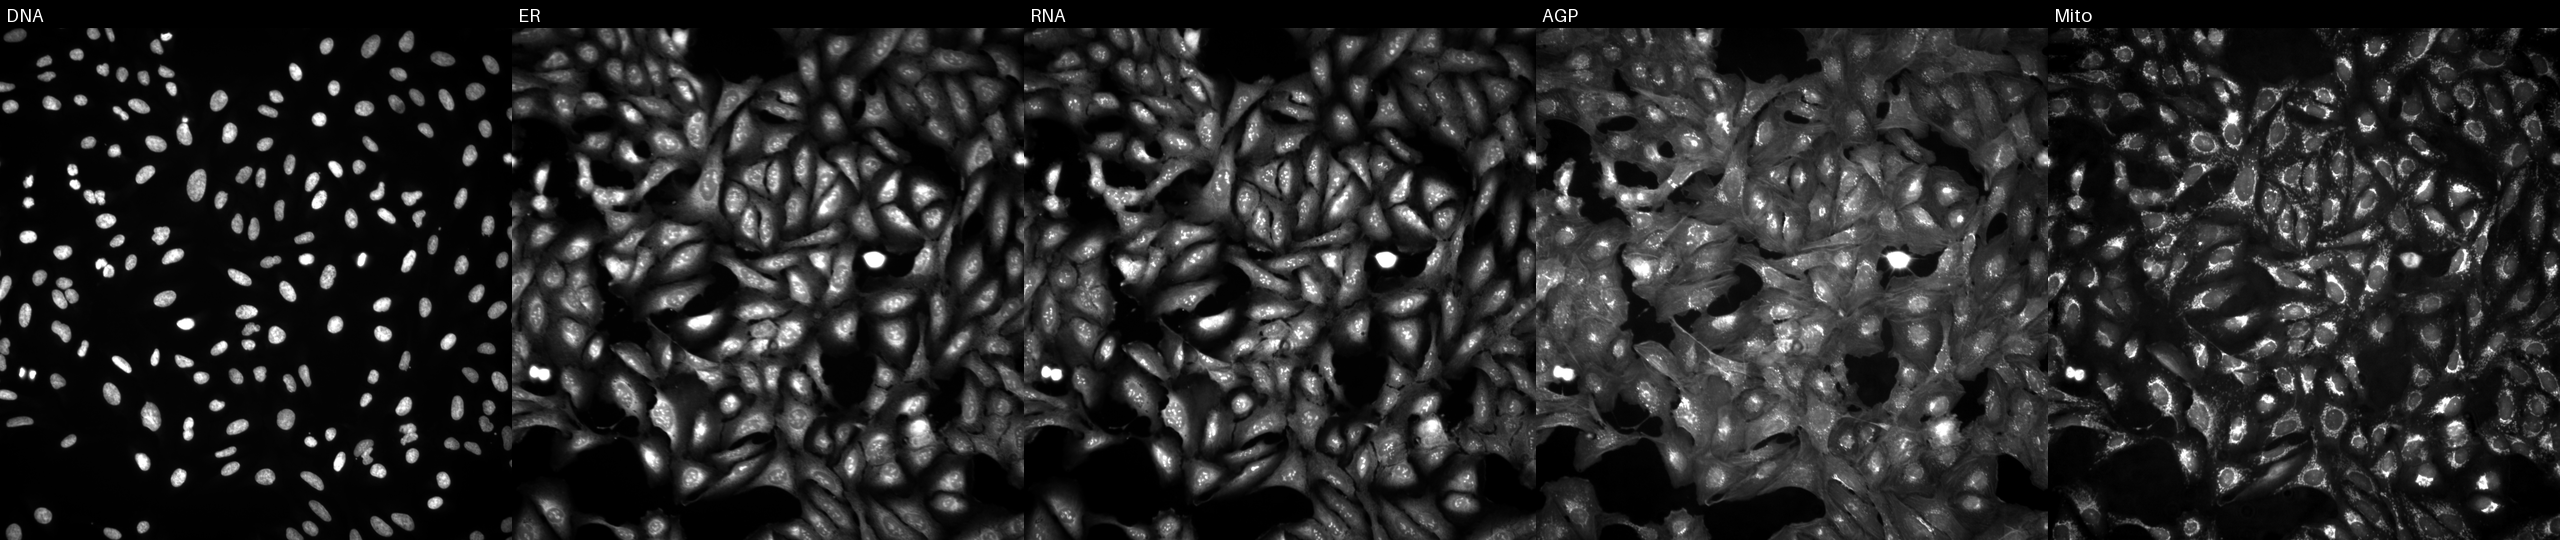
From left to right: Hoechst 33342, concanavalin A, SYTO 14, phalloidin and WGA, MitoTracker. U2OS osteosarcoma cells untreated (empty-well control) (JUMP id JCP2022_999999). Cell Painting assay, JUMP-CP dataset.